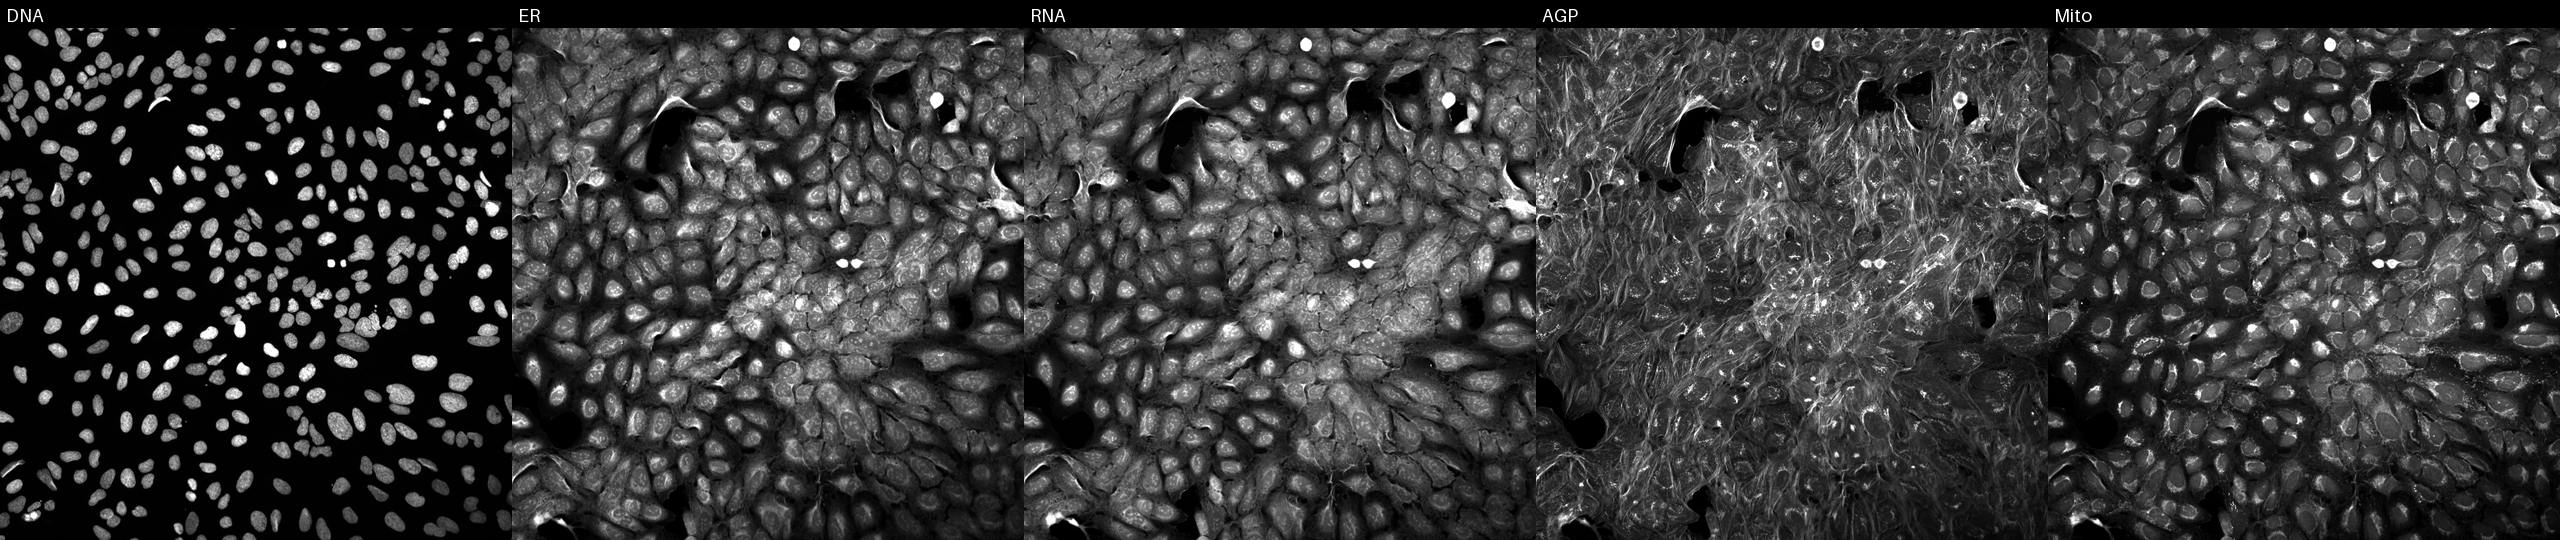
The five panels, left to right, show DNA (nuclei); ER (endoplasmic reticulum); RNA (nucleoli and cytoplasmic RNA); AGP (actin cytoskeleton, Golgi, and plasma membrane); Mito (mitochondria). U2OS osteosarcoma cells exposed to a small-molecule compound (InChIKey HWHLPVGTWGOCJO-UHFFFAOYSA-N). Cell Painting assay, JUMP-CP dataset. Source 5, plate ACPJUM051, well O20.